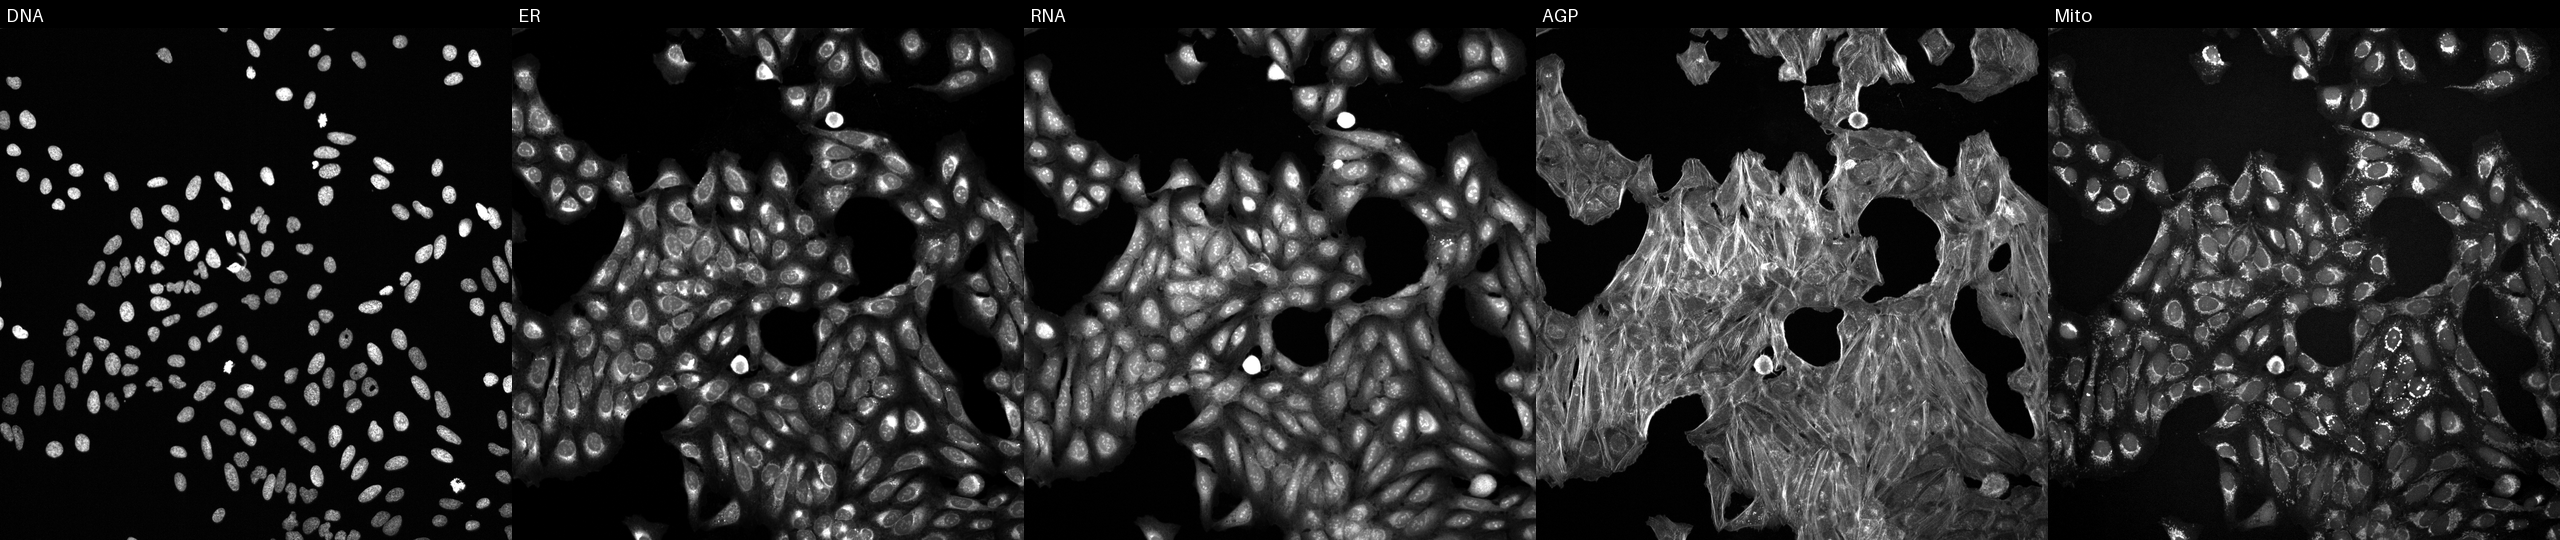
This image strip shows the five Cell Painting channels for a single field of U2OS cells treated with a small-molecule compound. Channels (left→right): DNA, ER, RNA, AGP, and Mito. Source 6, plate 110000293082, well I18.